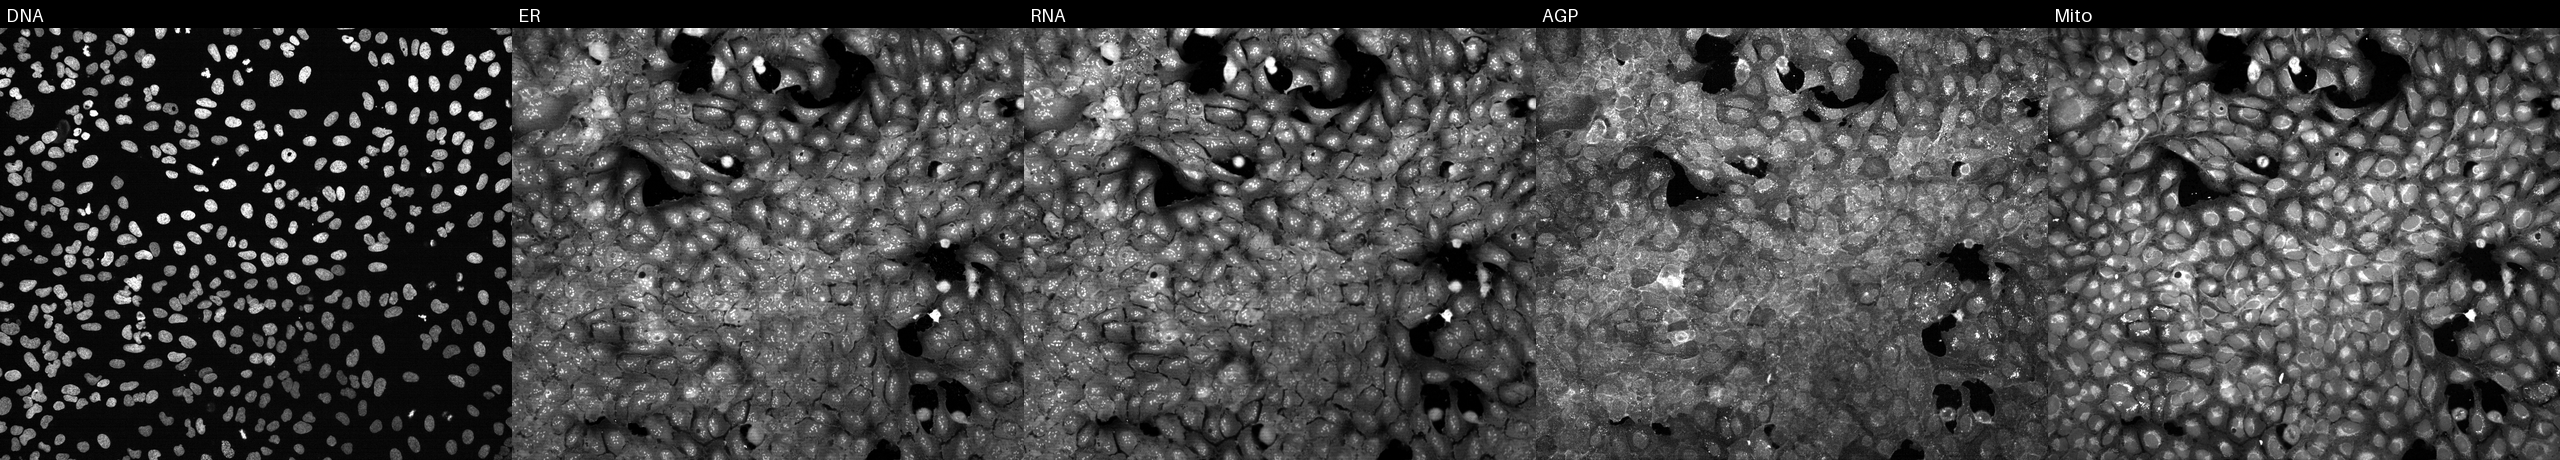
Five-channel Cell Painting image of U2OS cells following CRISPR knockout of SDSL (JUMP id JCP2022_806242). Channels (left→right): Hoechst 33342, concanavalin A, SYTO 14, phalloidin and WGA, MitoTracker. Source 13, plate CP-CC9-R1-01, well H15.